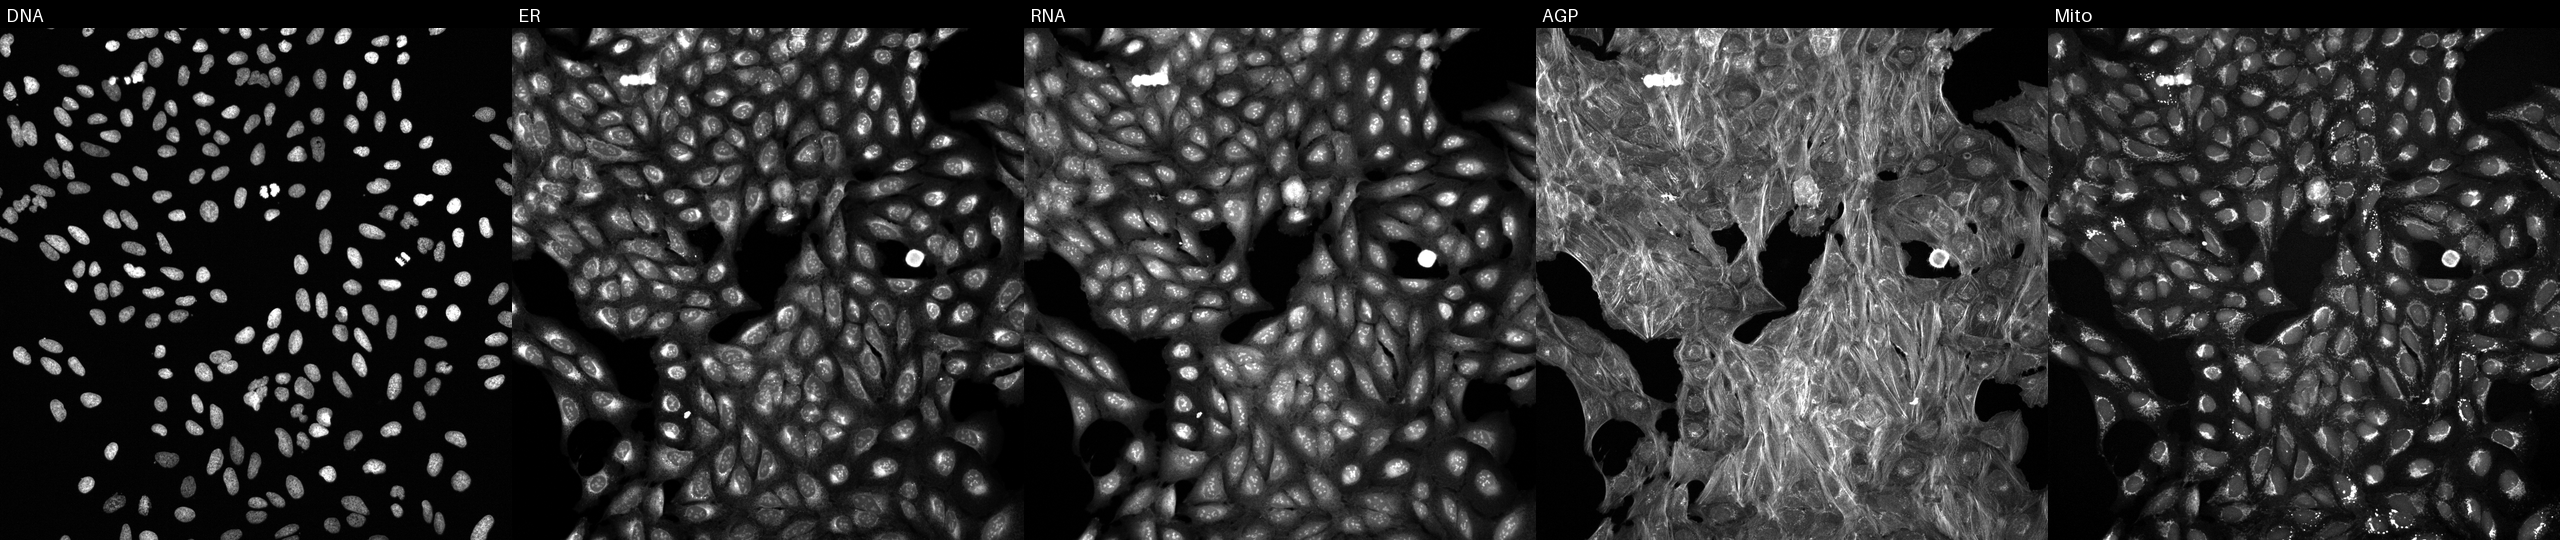
U2OS cells, Cell Painting assay, exposed to the positive-control compound quinidine (JUMP id JCP2022_050797). The five panels, left to right, show Hoechst 33342, concanavalin A, SYTO 14, phalloidin and WGA, MitoTracker. Each panel is percentile-stretched 16-bit fluorescence. Source 6, plate 110000293082, well O01.